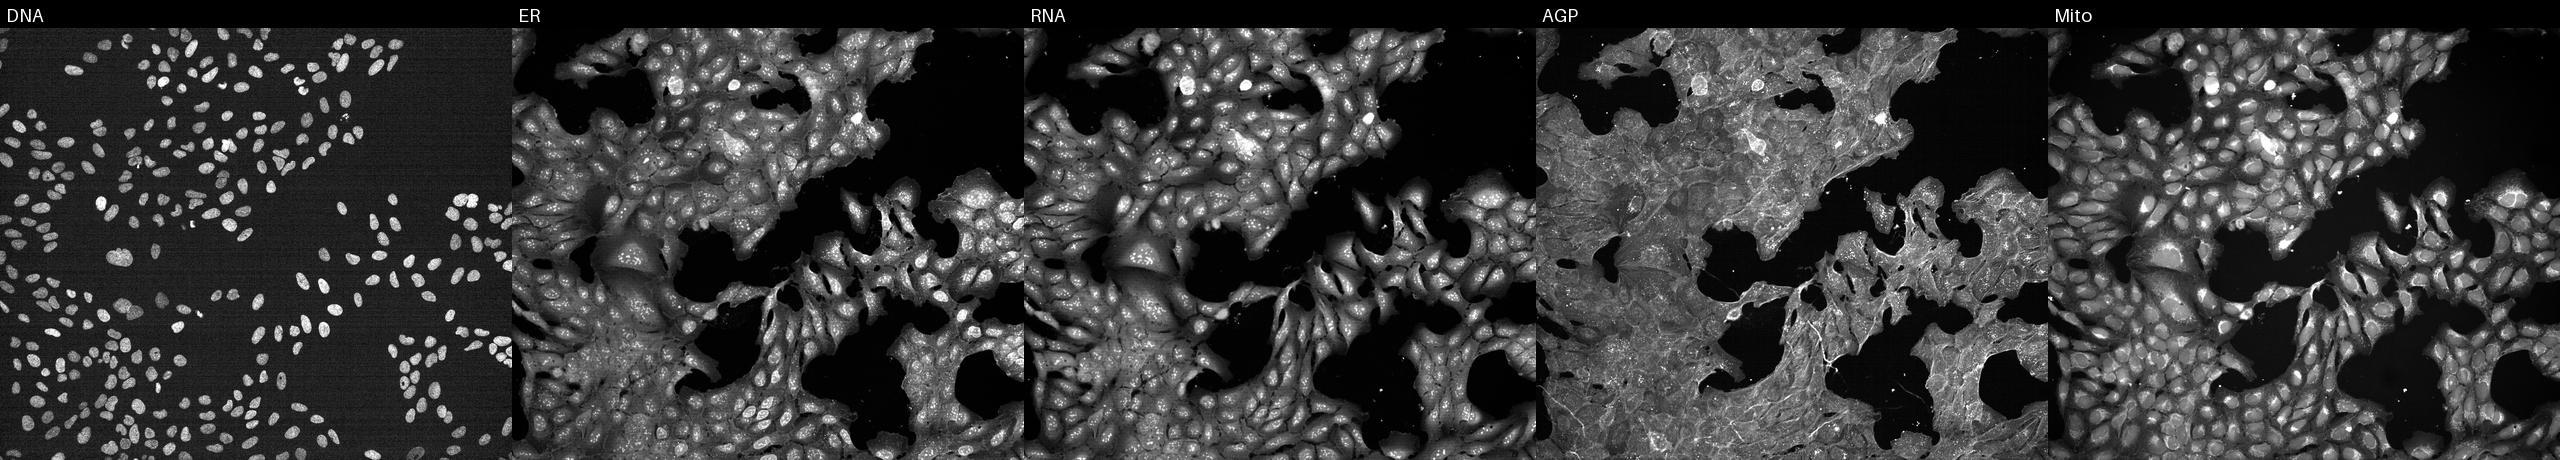
JUMP Cell Painting — TARGET2 plate. U2OS cells exposed to DMSO alone as a negative control (JUMP id JCP2022_033924). From left to right: DNA, ER, RNA, AGP, and Mito.